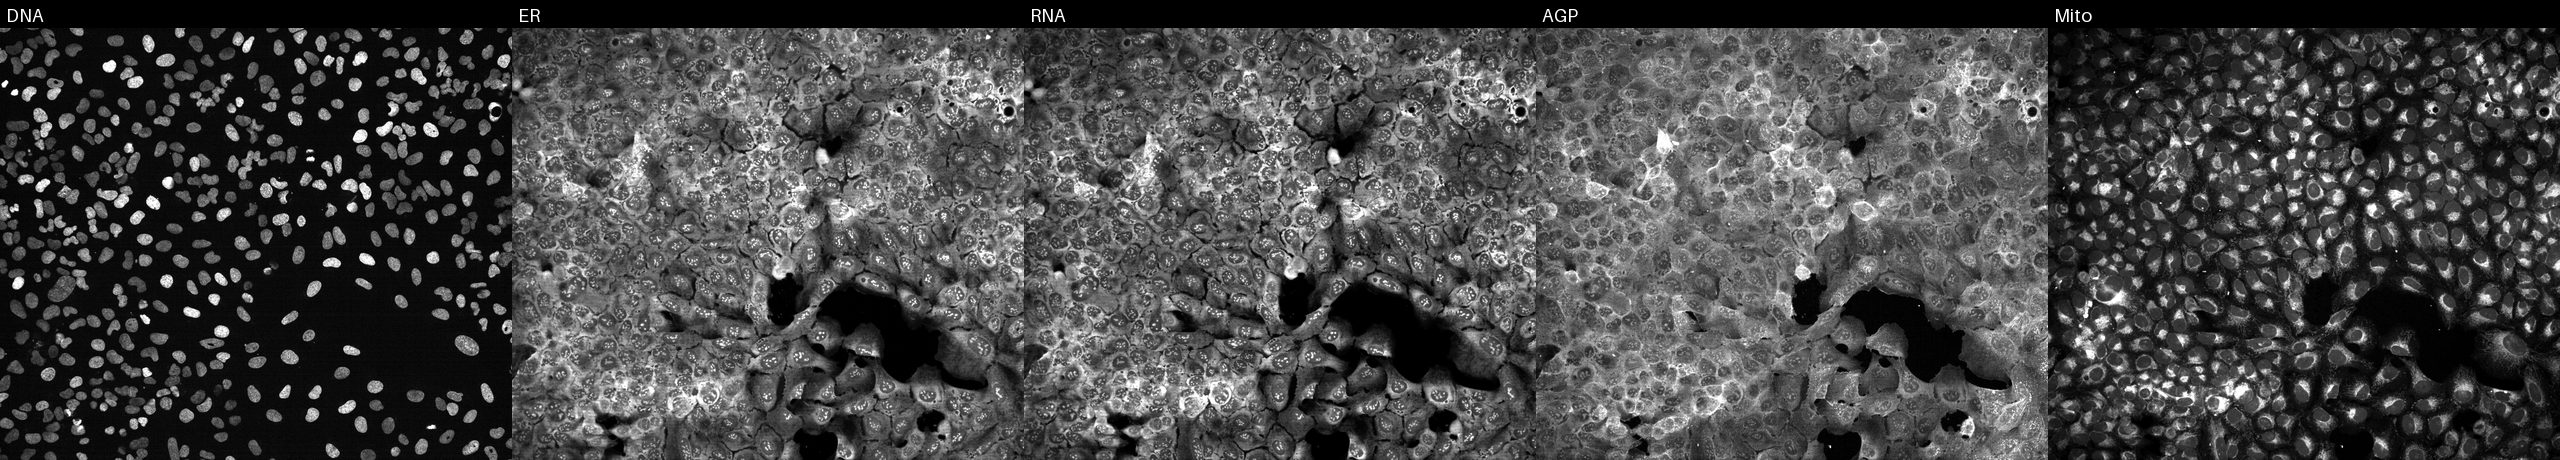
JUMP Cell Painting — CRISPR plate. U2OS cells with GAPDHS knocked out by CRISPR (JUMP id JCP2022_802610). Panels show, left to right, Hoechst 33342, concanavalin A, SYTO 14, phalloidin and WGA, MitoTracker. Source 13, plate CP-CC9-R3-02, well J12.